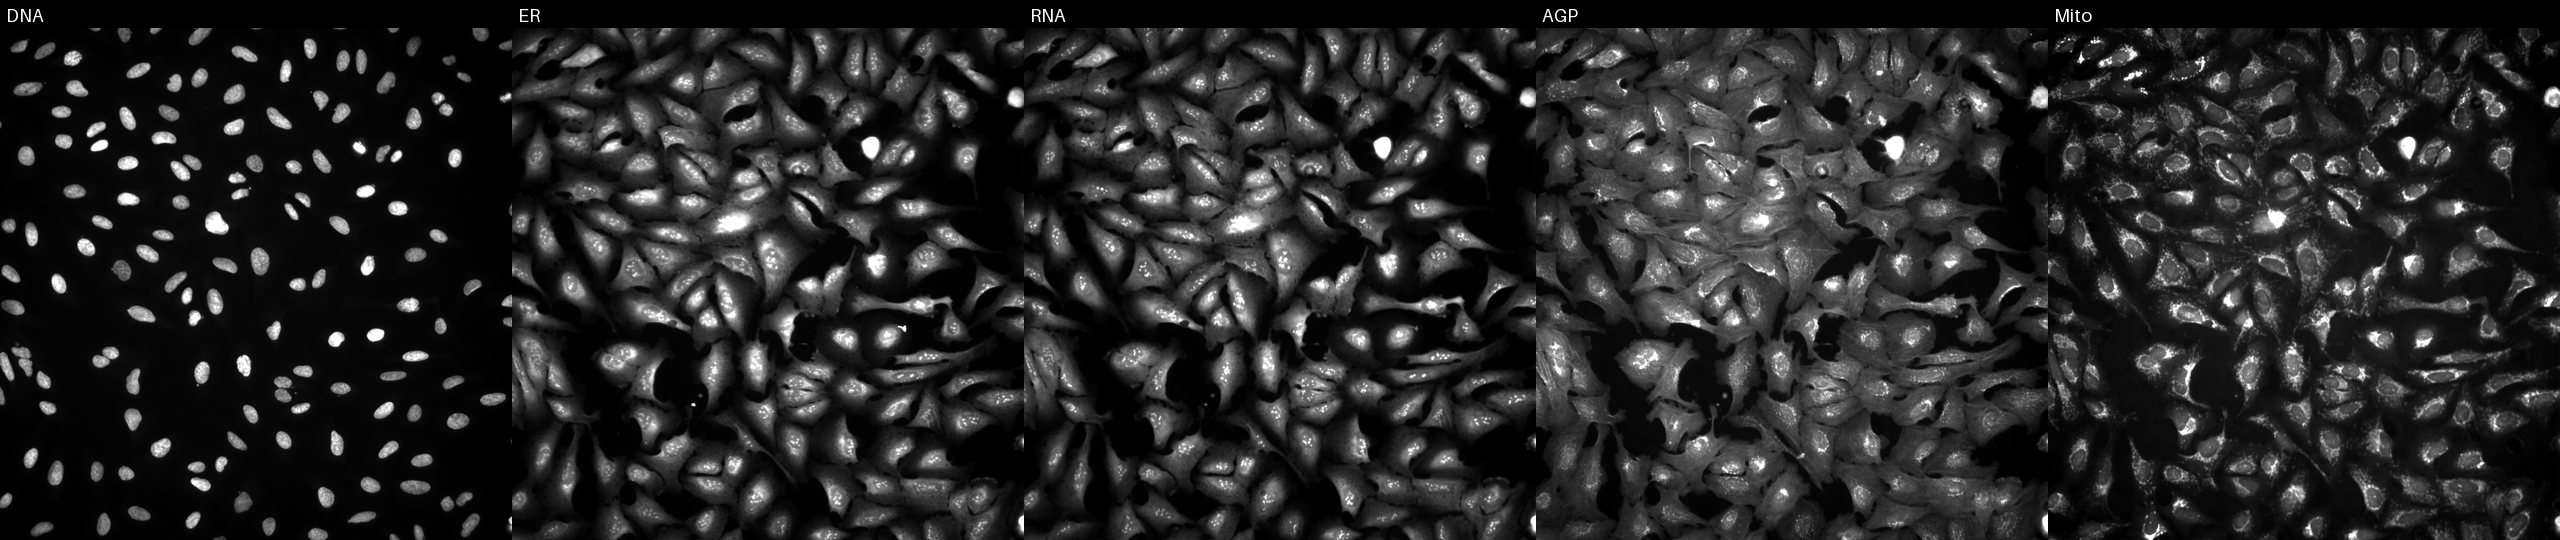
This image strip shows the five Cell Painting channels for a single field of U2OS cells overexpressing SUMO2 via ORF transduction (JUMP id JCP2022_906532). Channels (left→right): Hoechst 33342, concanavalin A, SYTO 14, phalloidin and WGA, MitoTracker. Source 4, plate BR00124787, well E04.